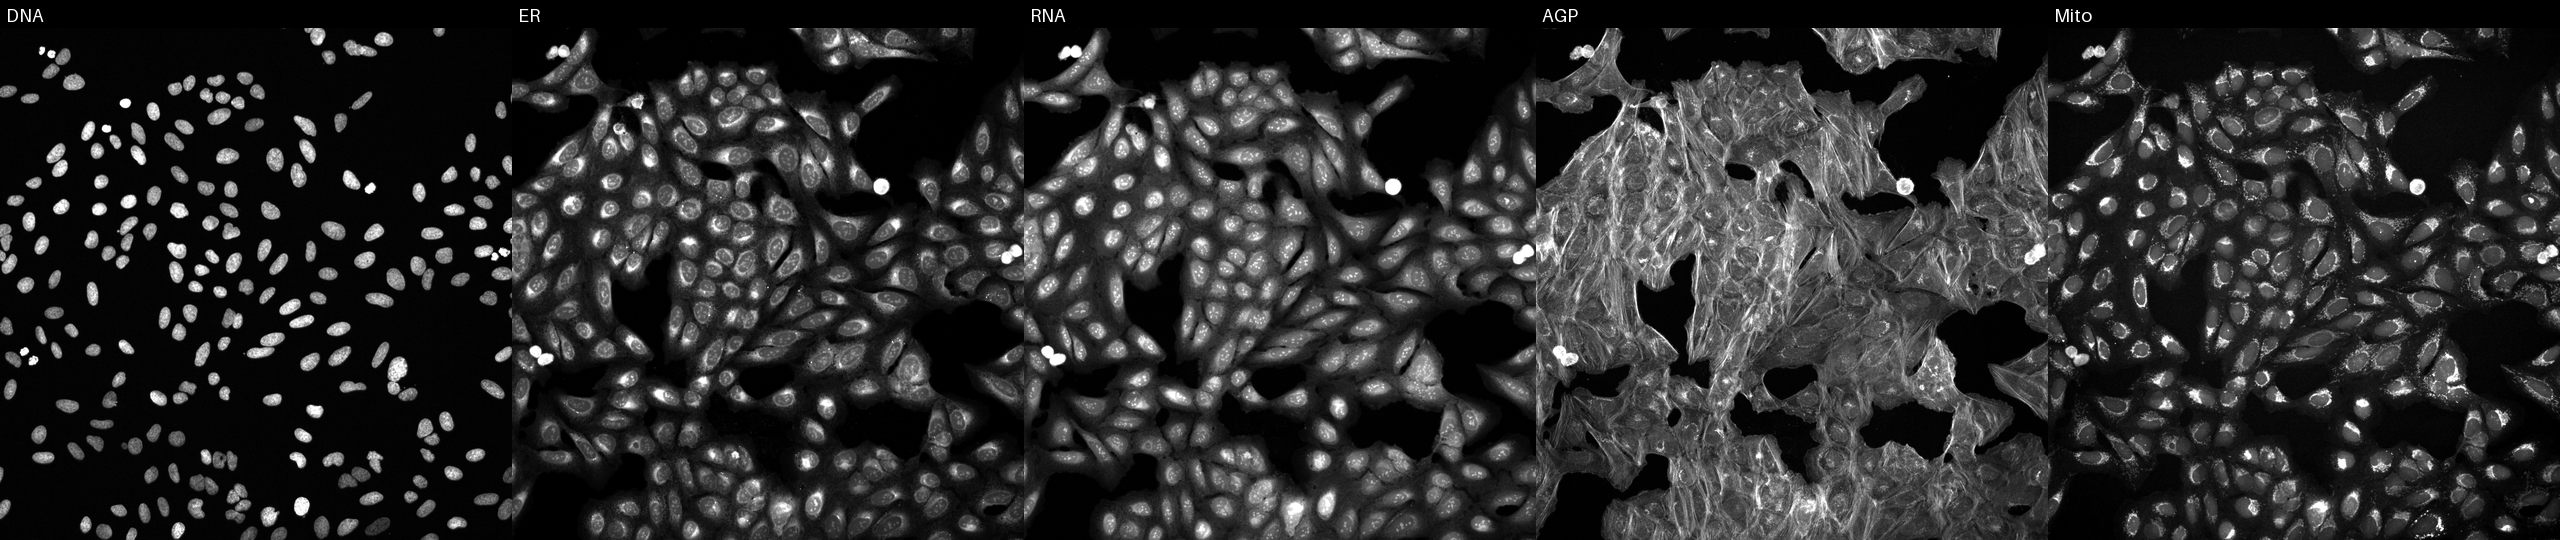
From left to right: DNA, ER, RNA, AGP, and Mito. U2OS osteosarcoma cells perturbed with a small-molecule compound (InChIKey SSEOPCGRRDDUMQ-UHFFFAOYSA-N). Cell Painting assay, JUMP-CP dataset.